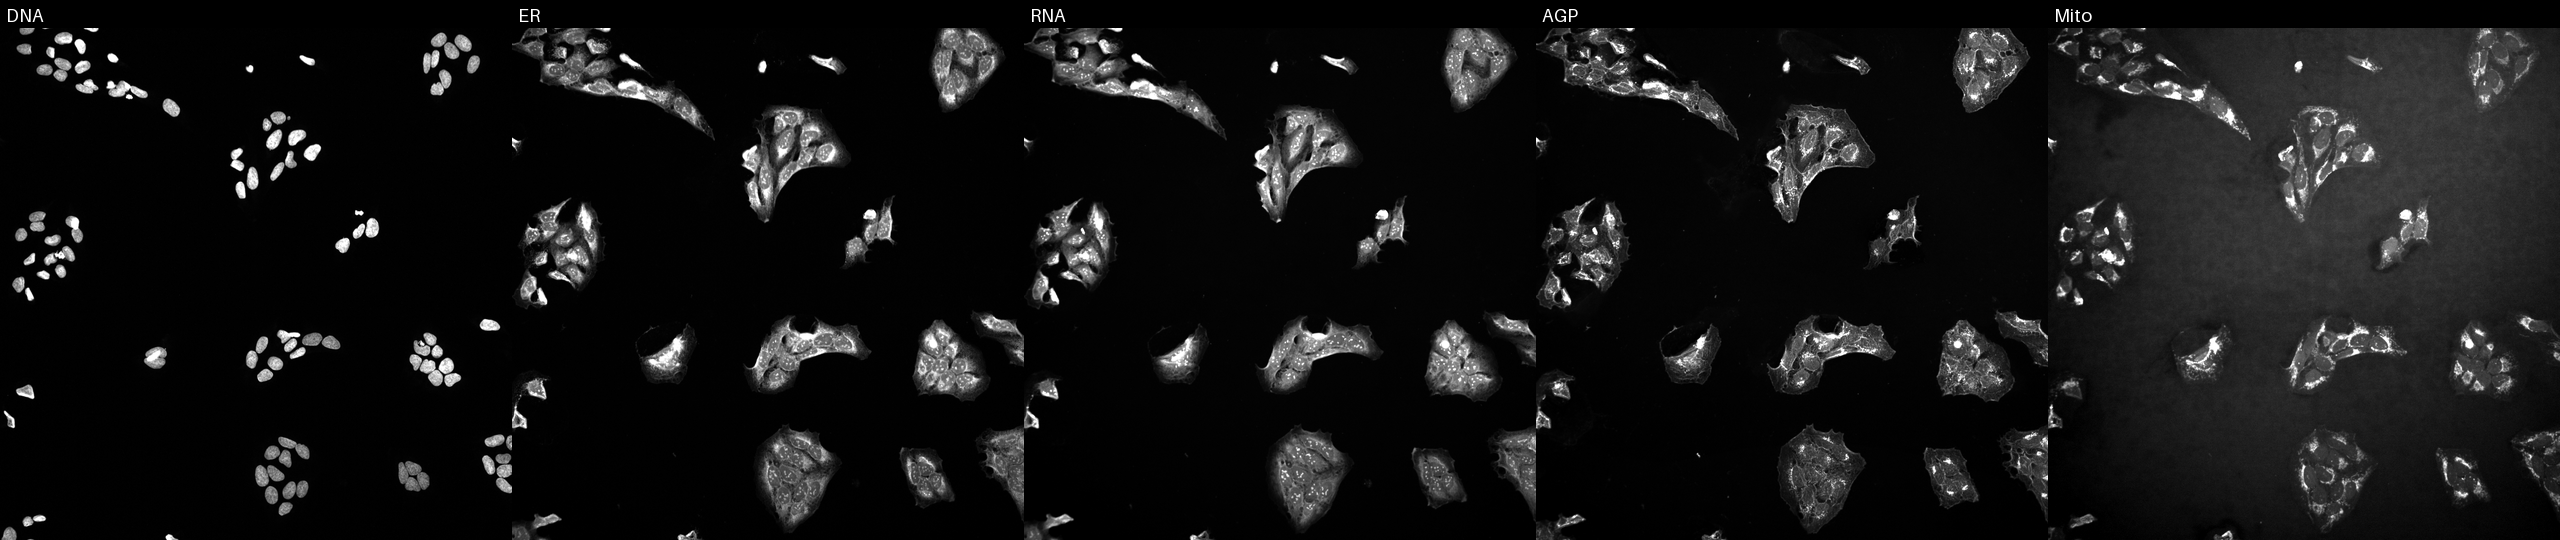
From left to right: DNA, ER, RNA, AGP, and Mito. U2OS osteosarcoma cells perturbed with a small-molecule compound (InChIKey ZVPDNRVYHLRXLX-UHFFFAOYSA-N) (JUMP id JCP2022_115963). Cell Painting assay, JUMP-CP dataset.